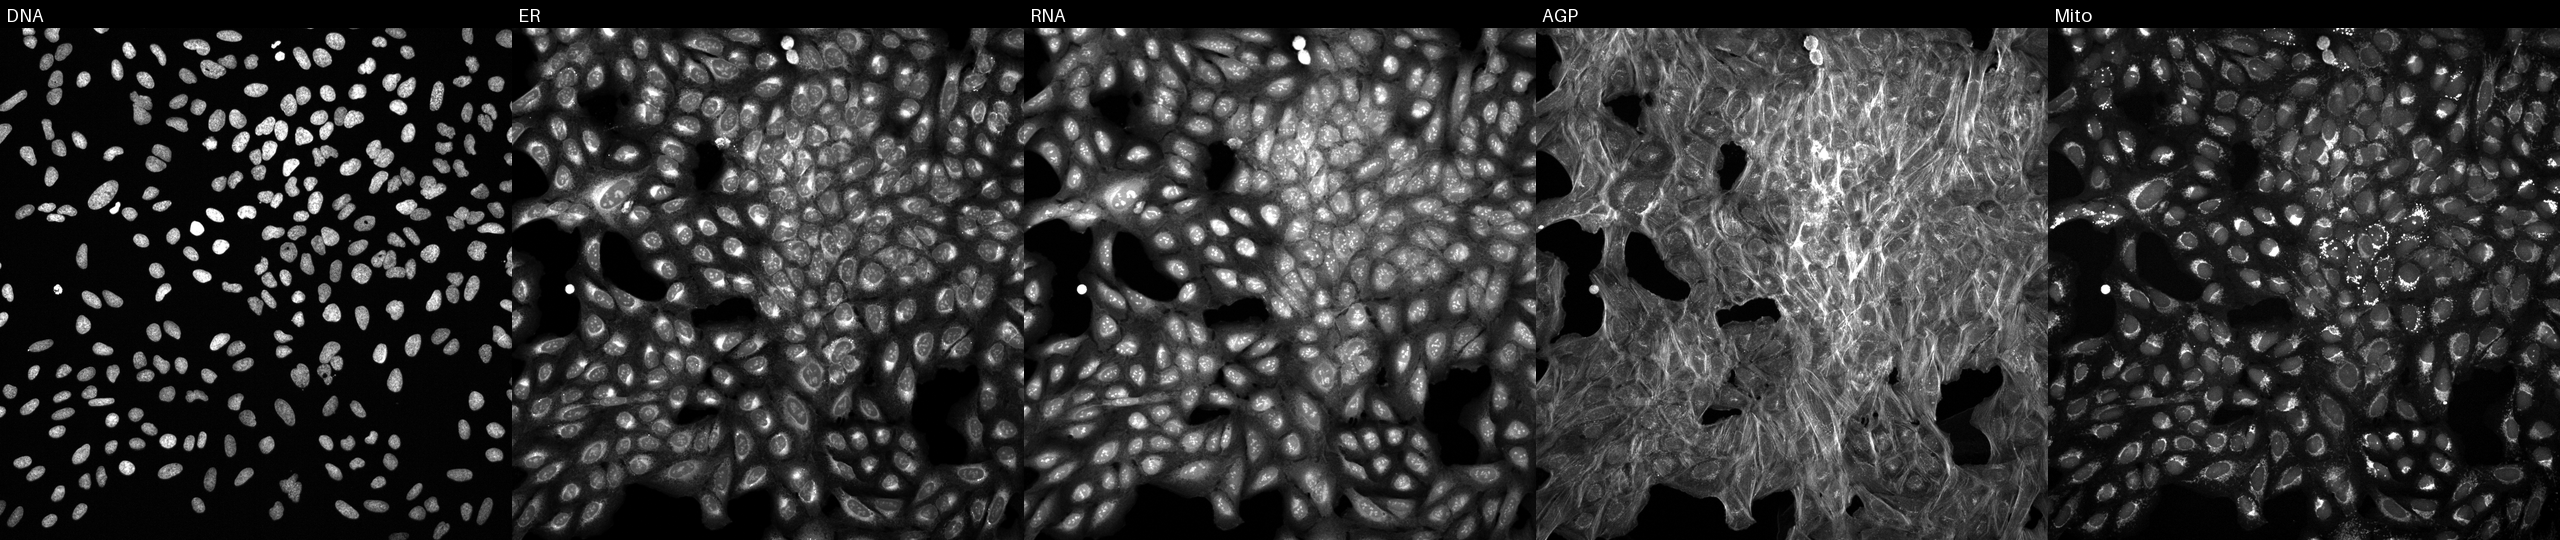
This image strip shows the five Cell Painting channels for a single field of U2OS cells exposed to a small-molecule compound (InChIKey AFFYHBRBFOTLDC-UHFFFAOYSA-N). Panels show, left to right, DNA (nuclei); ER (endoplasmic reticulum); RNA (nucleoli and cytoplasmic RNA); AGP (actin cytoskeleton, Golgi, and plasma membrane); Mito (mitochondria). Source 6, plate 110000293082, well H13.